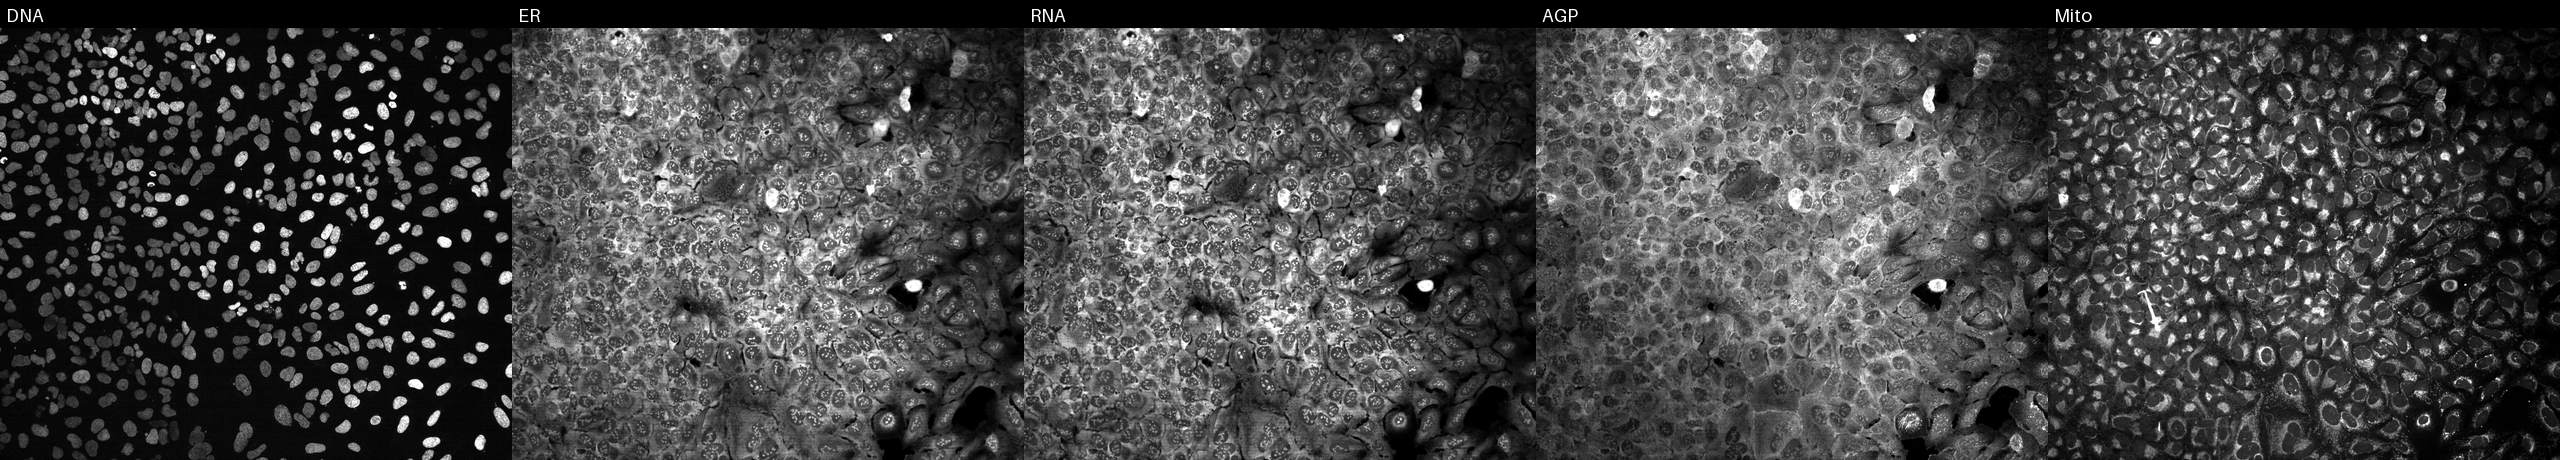
JUMP Cell Painting — CRISPR plate. U2OS cells CRISPR-edited to disrupt CA10 (JUMP id JCP2022_800972). Panels show, left to right, DNA (nuclei); ER (endoplasmic reticulum); RNA (nucleoli and cytoplasmic RNA); AGP (actin cytoskeleton, Golgi, and plasma membrane); Mito (mitochondria). Source 13, plate CP-CC9-R3-01, well O05.